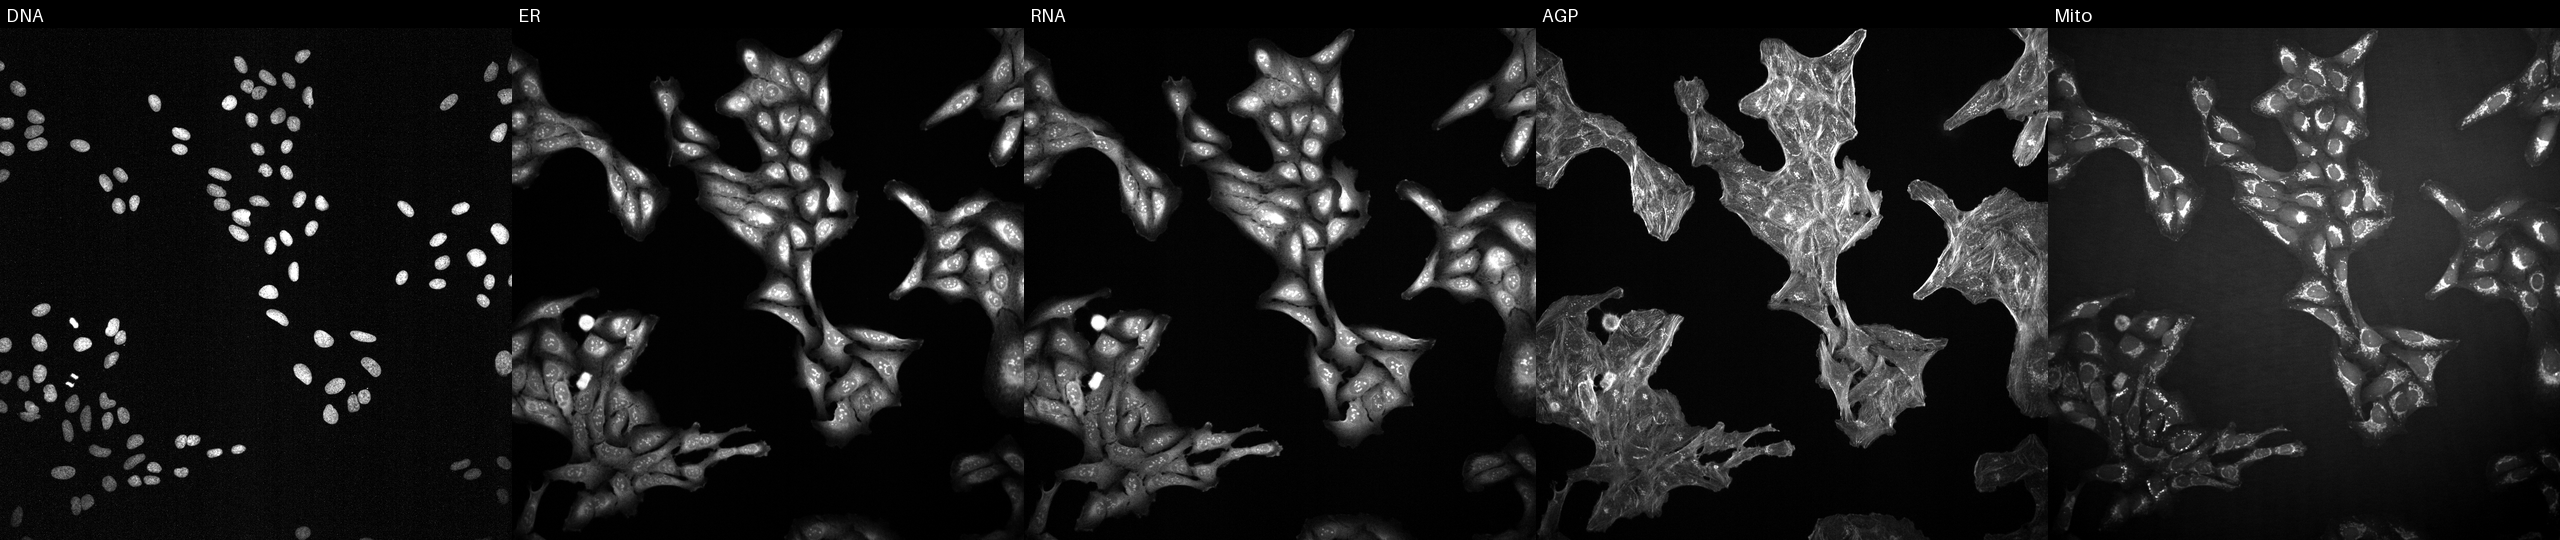
Five-channel Cell Painting image of U2OS cells treated with a small-molecule compound (InChIKey NQDJXKOVJZTUJA-UHFFFAOYSA-N) (JUMP id JCP2022_060649). Panels show, left to right, Hoechst 33342, concanavalin A, SYTO 14, phalloidin and WGA, MitoTracker.